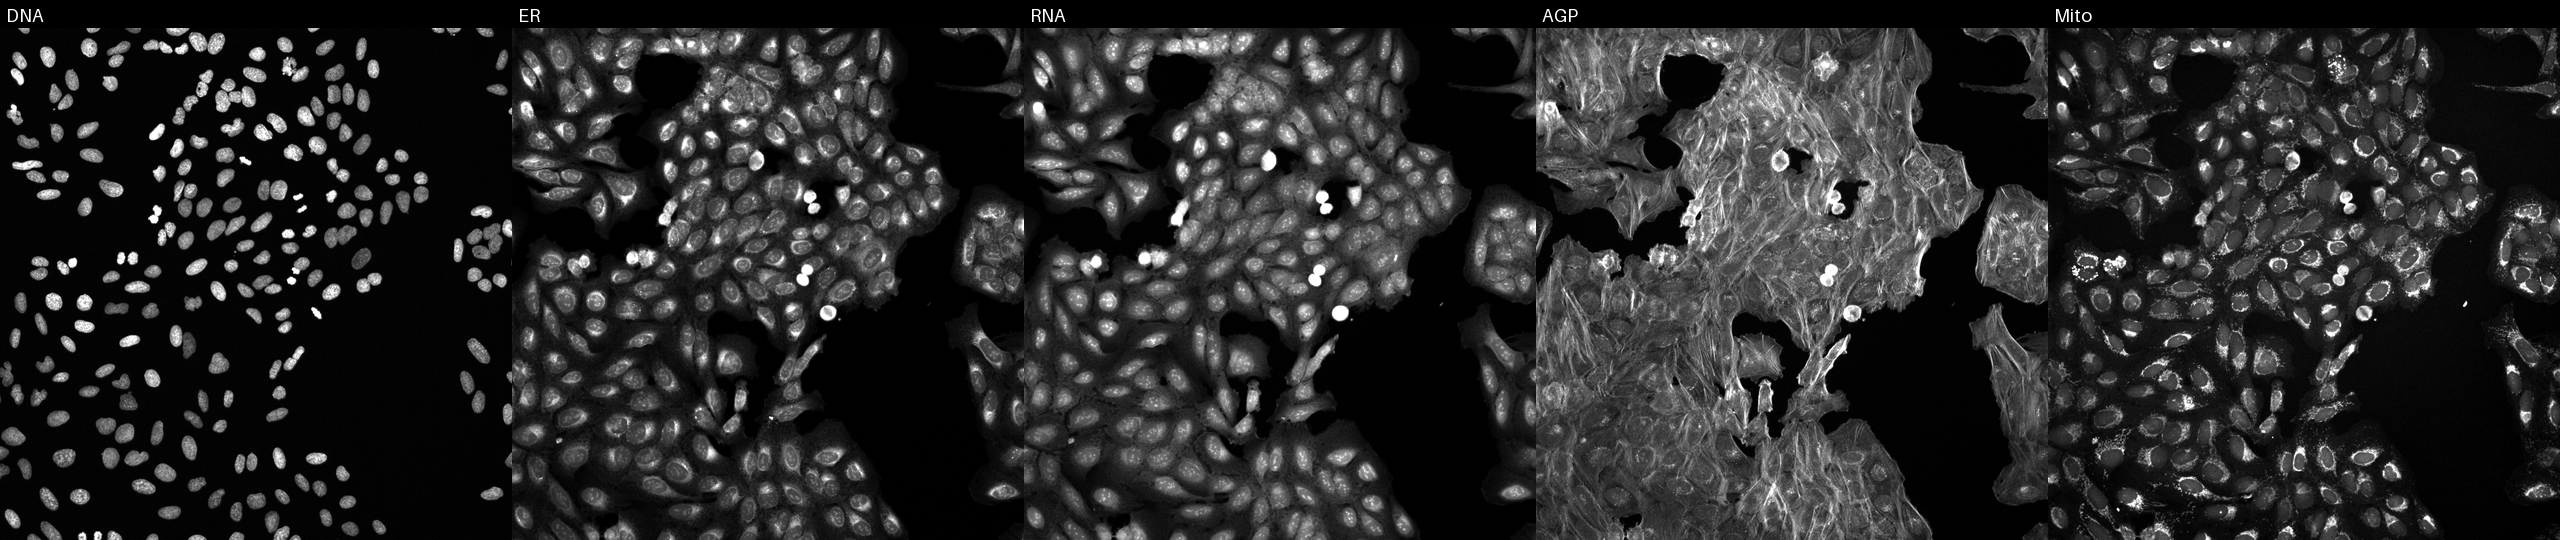
U2OS cells, Cell Painting assay, perturbed with a small-molecule compound (InChIKey MGOUMVKITIRJAJ-UHFFFAOYSA-N). Channels (left→right): DNA (nuclei); ER (endoplasmic reticulum); RNA (nucleoli and cytoplasmic RNA); AGP (actin cytoskeleton, Golgi, and plasma membrane); Mito (mitochondria). Each panel is percentile-stretched 16-bit fluorescence.